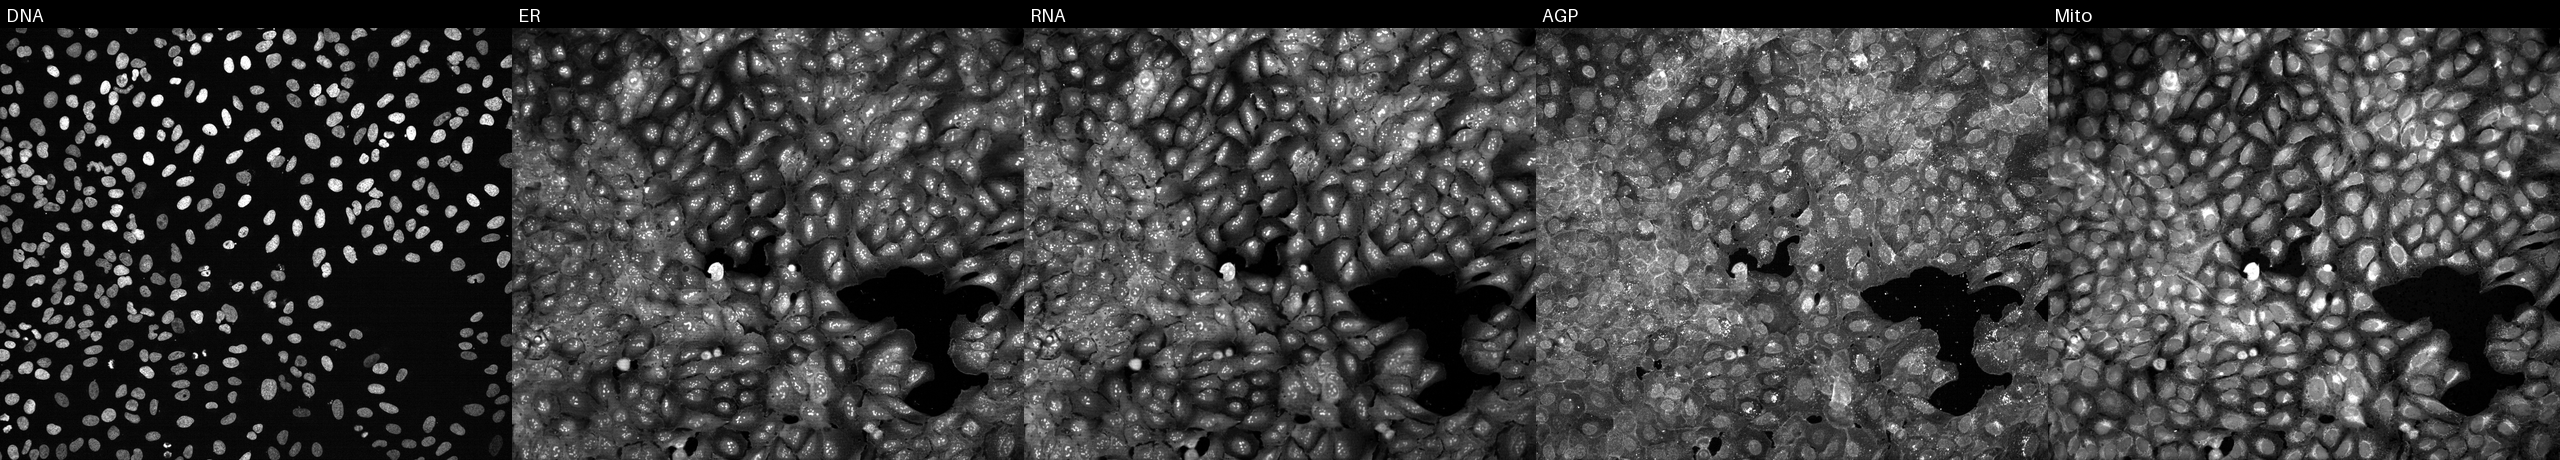
Panels show, left to right, DNA, ER, RNA, AGP, and Mito. U2OS osteosarcoma cells with GNAS knocked out by CRISPR. Cell Painting assay, JUMP-CP dataset.